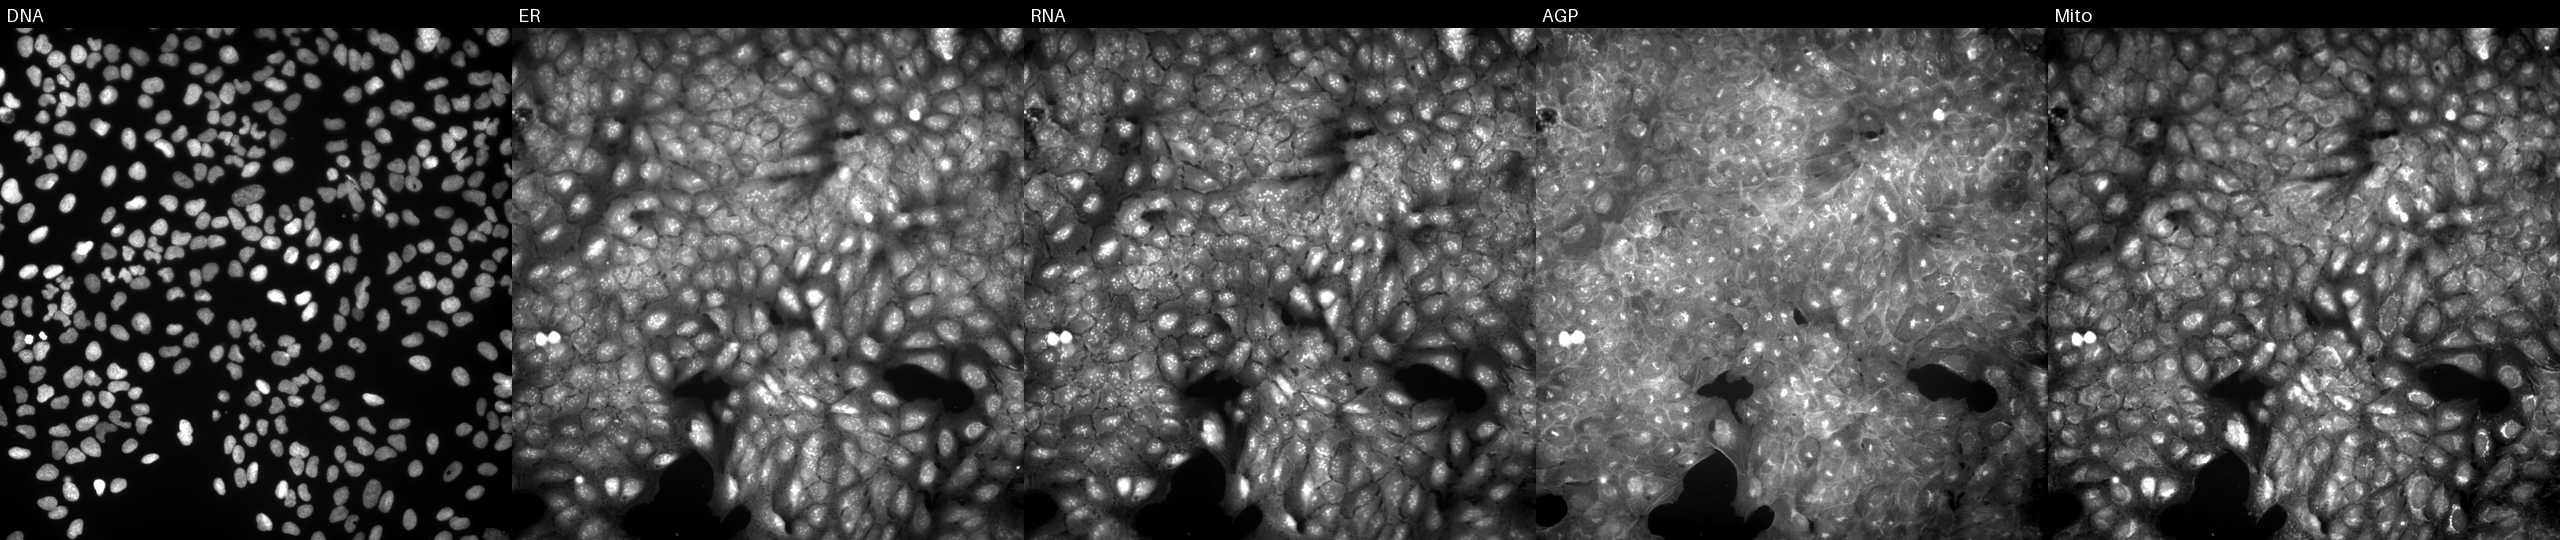
The five panels, left to right, show Hoechst 33342, concanavalin A, SYTO 14, phalloidin and WGA, MitoTracker. U2OS osteosarcoma cells treated with DMSO vehicle only (negative control). Cell Painting assay, JUMP-CP dataset.